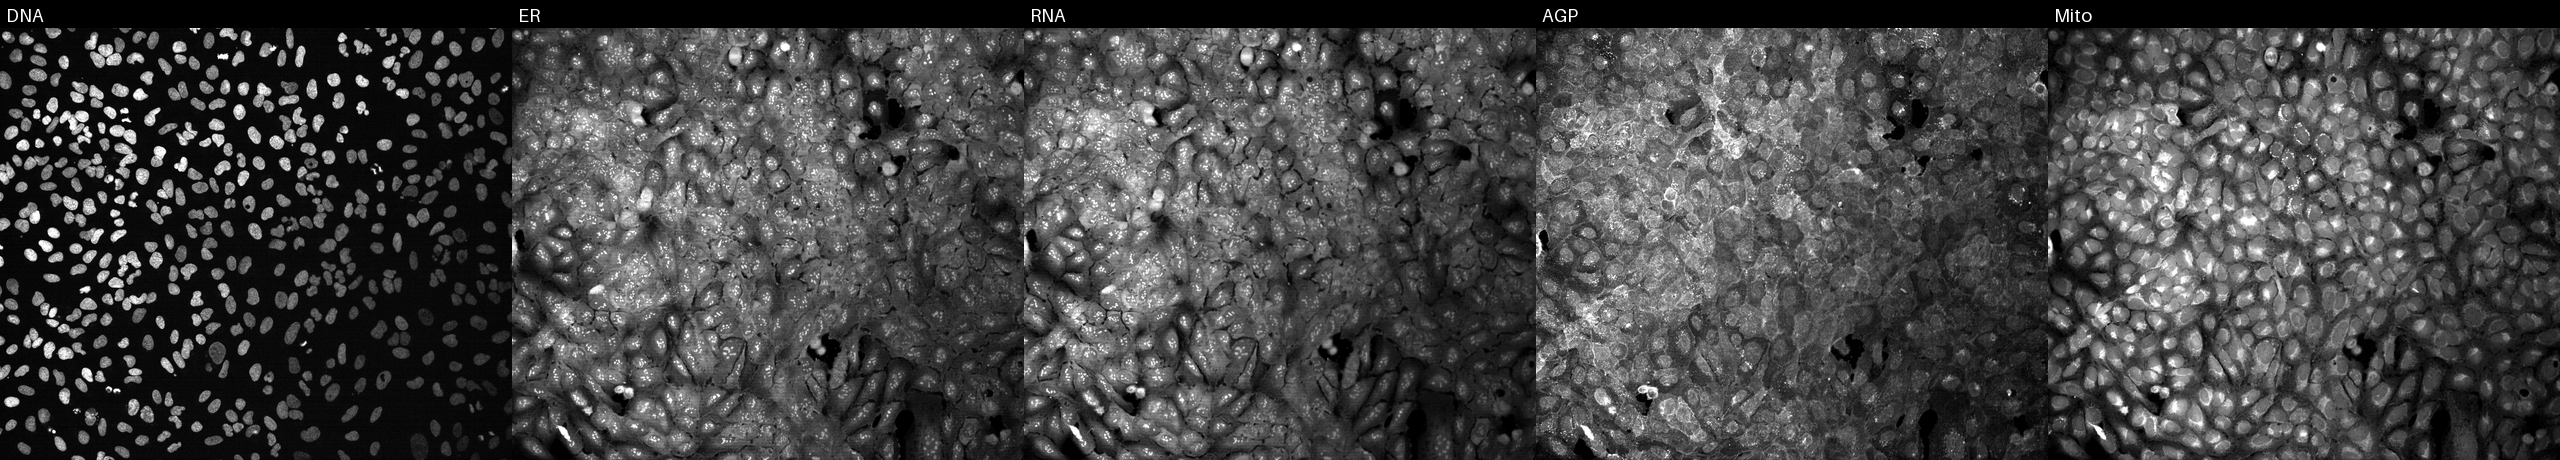
This image strip shows the five Cell Painting channels for a single field of U2OS cells with PDE4C knocked out by CRISPR. Panels show, left to right, DNA, ER, RNA, AGP, and Mito. Source 13, plate CP-CC9-R1-02, well F22.